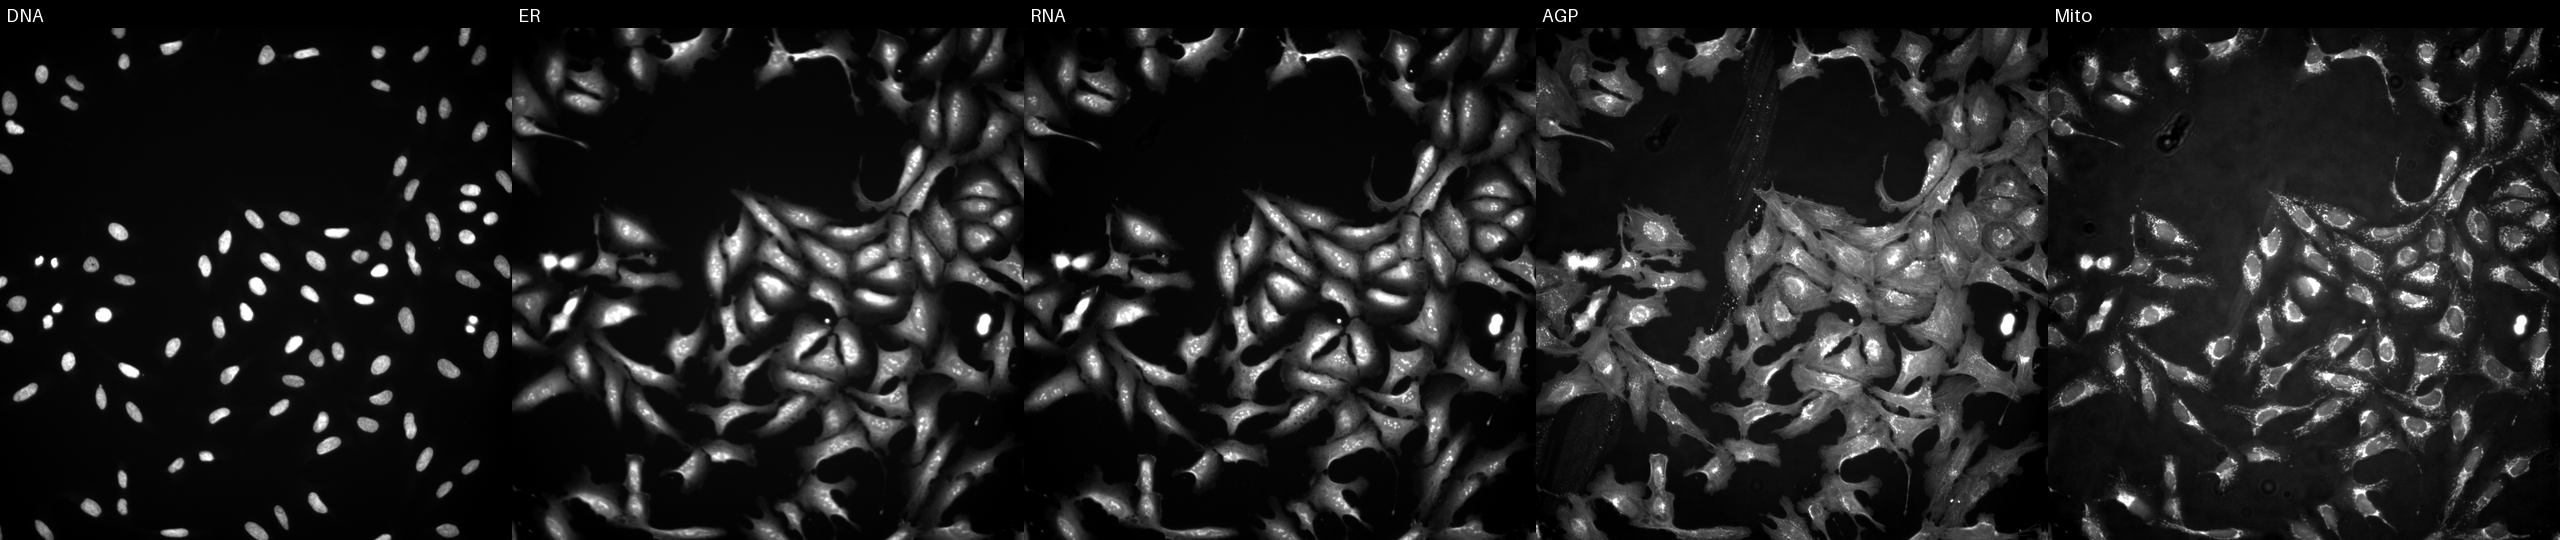
U2OS cells, Cell Painting assay, untreated (empty-well control). From left to right: DNA, ER, RNA, AGP, and Mito. Each panel is percentile-stretched 16-bit fluorescence.